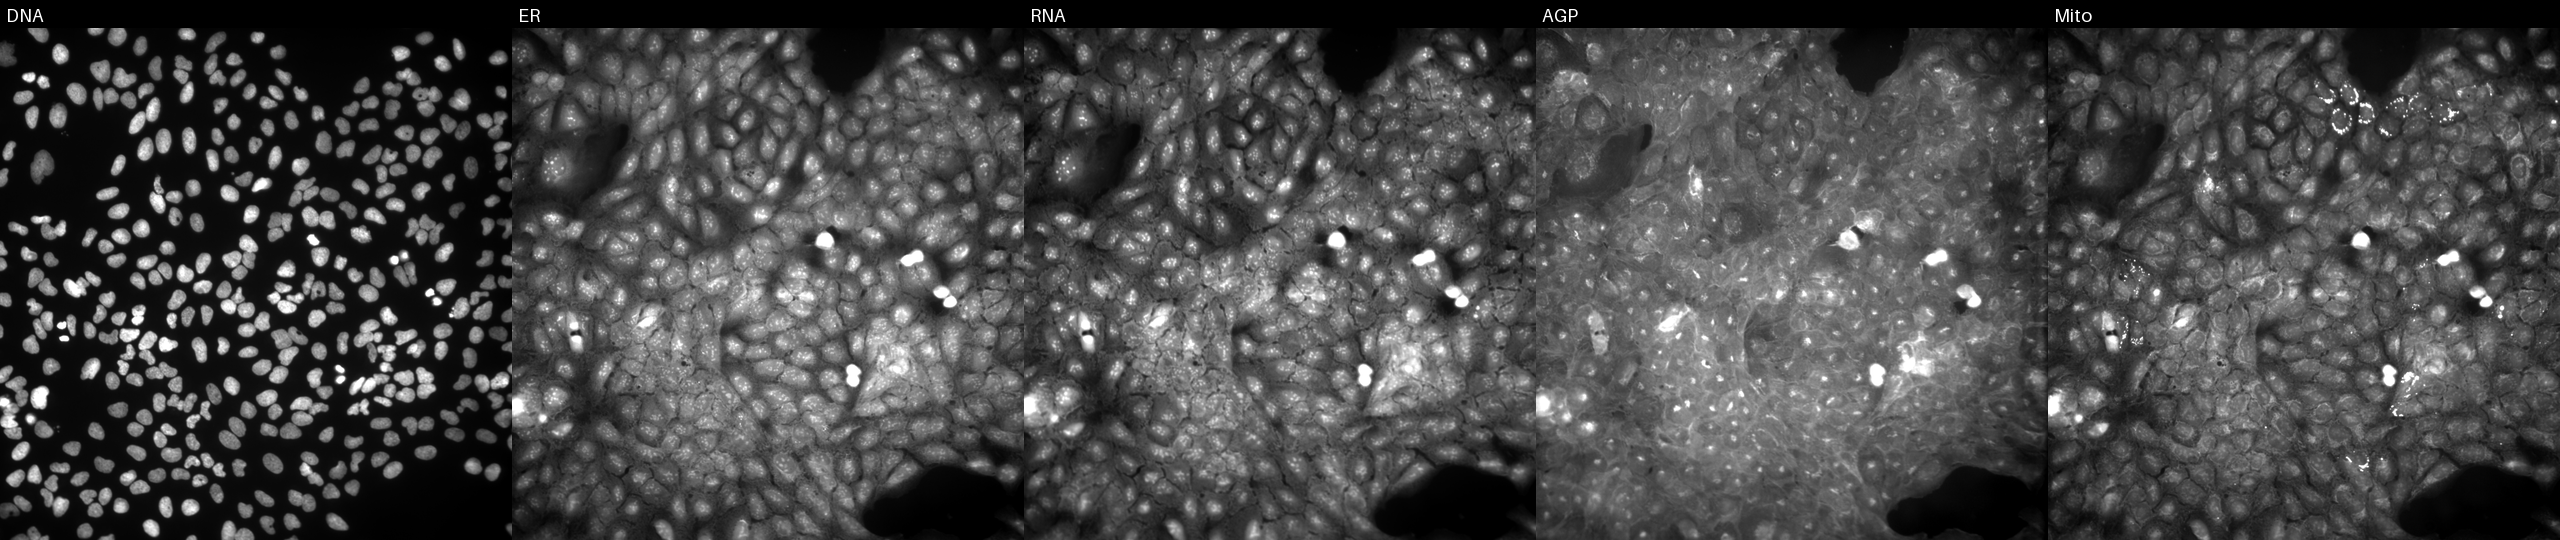
Five-channel Cell Painting image of U2OS cells exposed to DMSO alone as a negative control (JUMP id JCP2022_033924). Channels (left→right): DNA, ER, RNA, AGP, and Mito.